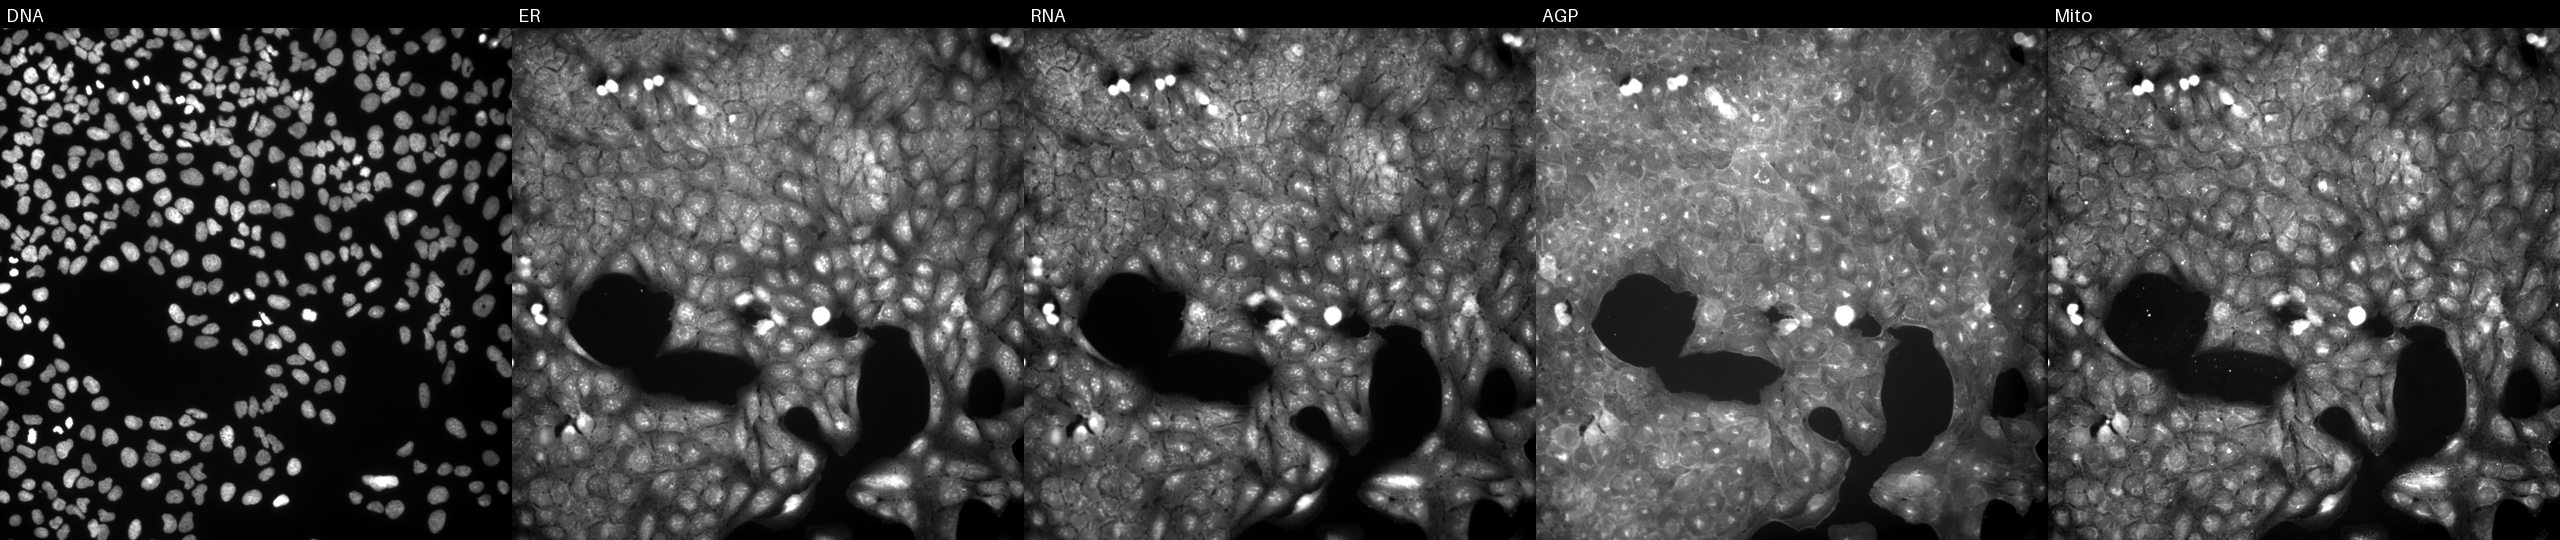
Panels show, left to right, Hoechst 33342, concanavalin A, SYTO 14, phalloidin and WGA, MitoTracker. U2OS osteosarcoma cells treated with a small-molecule compound [SMILES: O=C(NC(=S)N1CCN(c2ccc([N+](=O)[O-])cc2Cl)CC1)c1ccco1]. Cell Painting assay, JUMP-CP dataset.